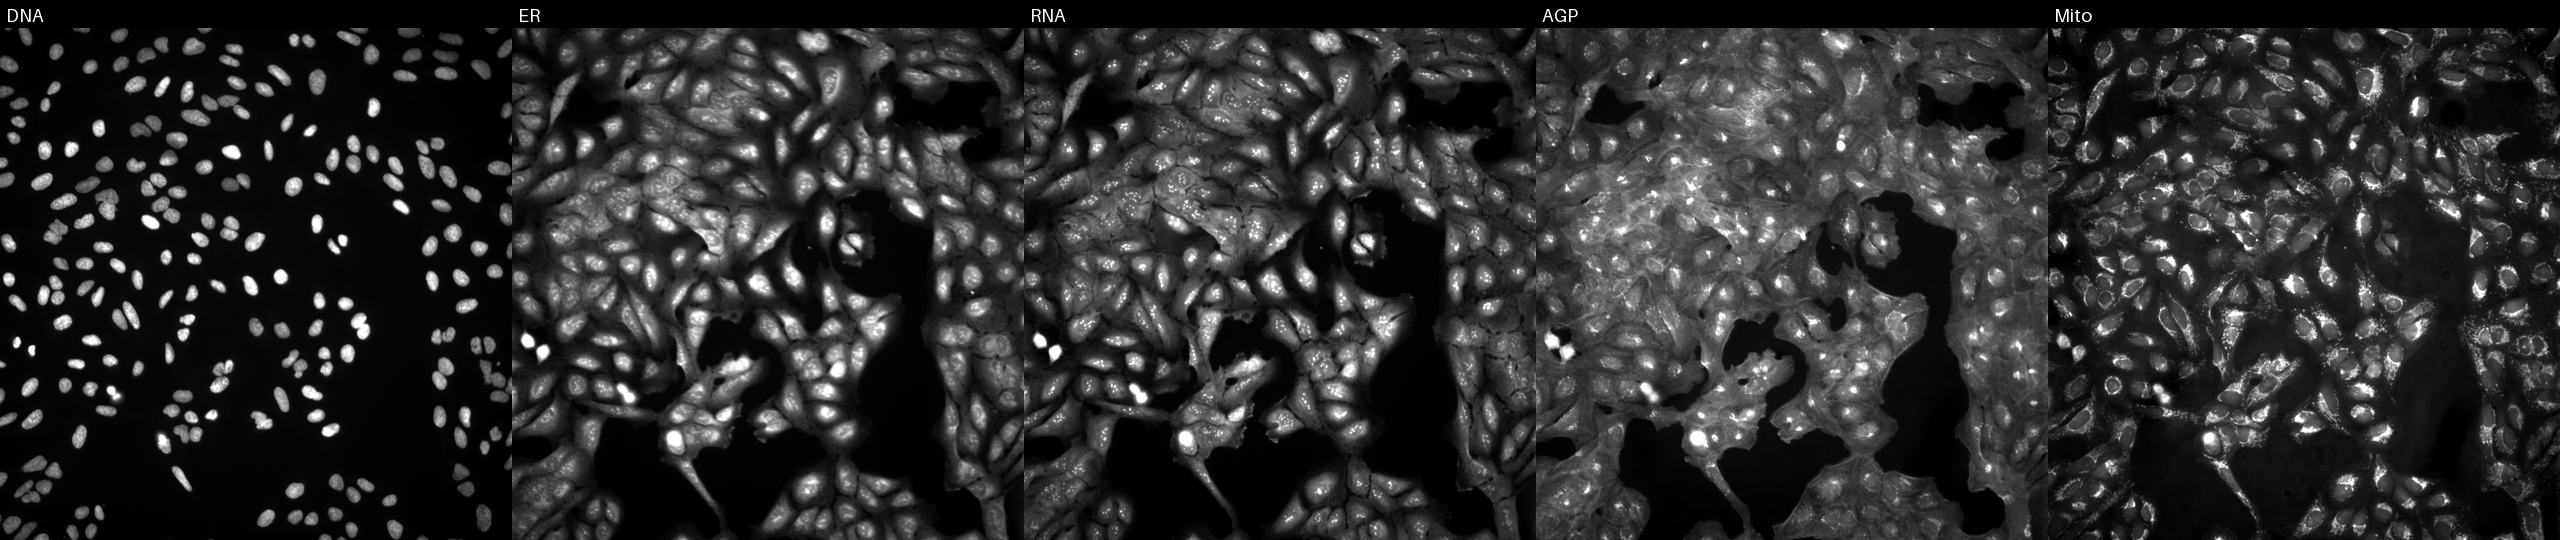
JUMP Cell Painting — ORF plate. U2OS cells in an empty control well (no perturbation) (JUMP id JCP2022_999999). The five panels, left to right, show Hoechst 33342, concanavalin A, SYTO 14, phalloidin and WGA, MitoTracker.